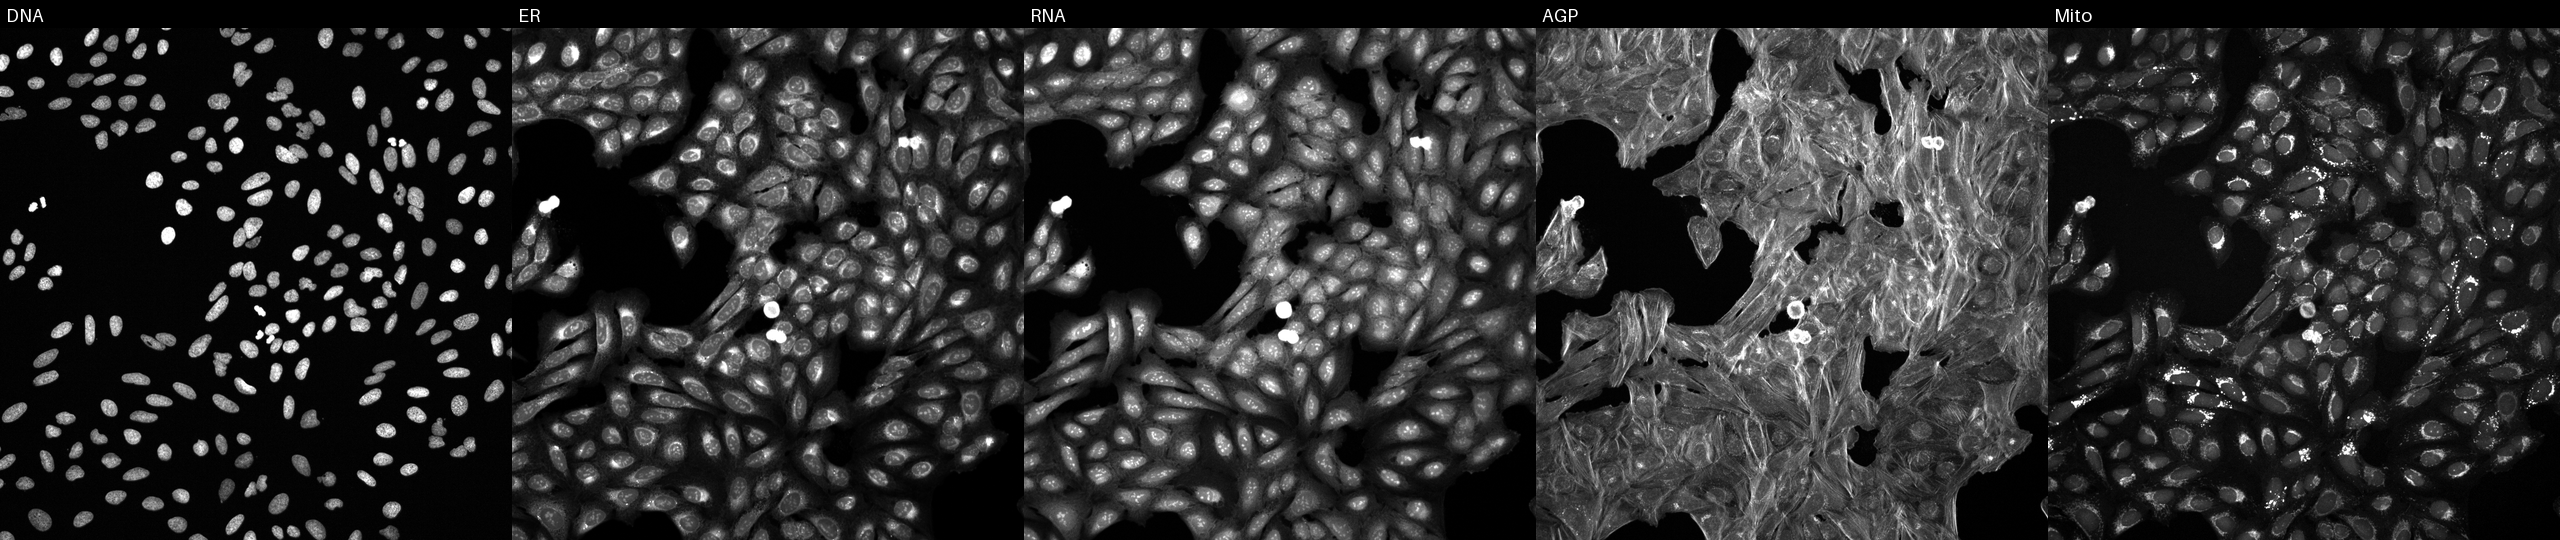
U2OS cells, Cell Painting assay, perturbed with a small-molecule compound (InChIKey ZNKQUFNHUCZXCM-UHFFFAOYSA-N). The five panels, left to right, show DNA, ER, RNA, AGP, and Mito. Each panel is percentile-stretched 16-bit fluorescence.